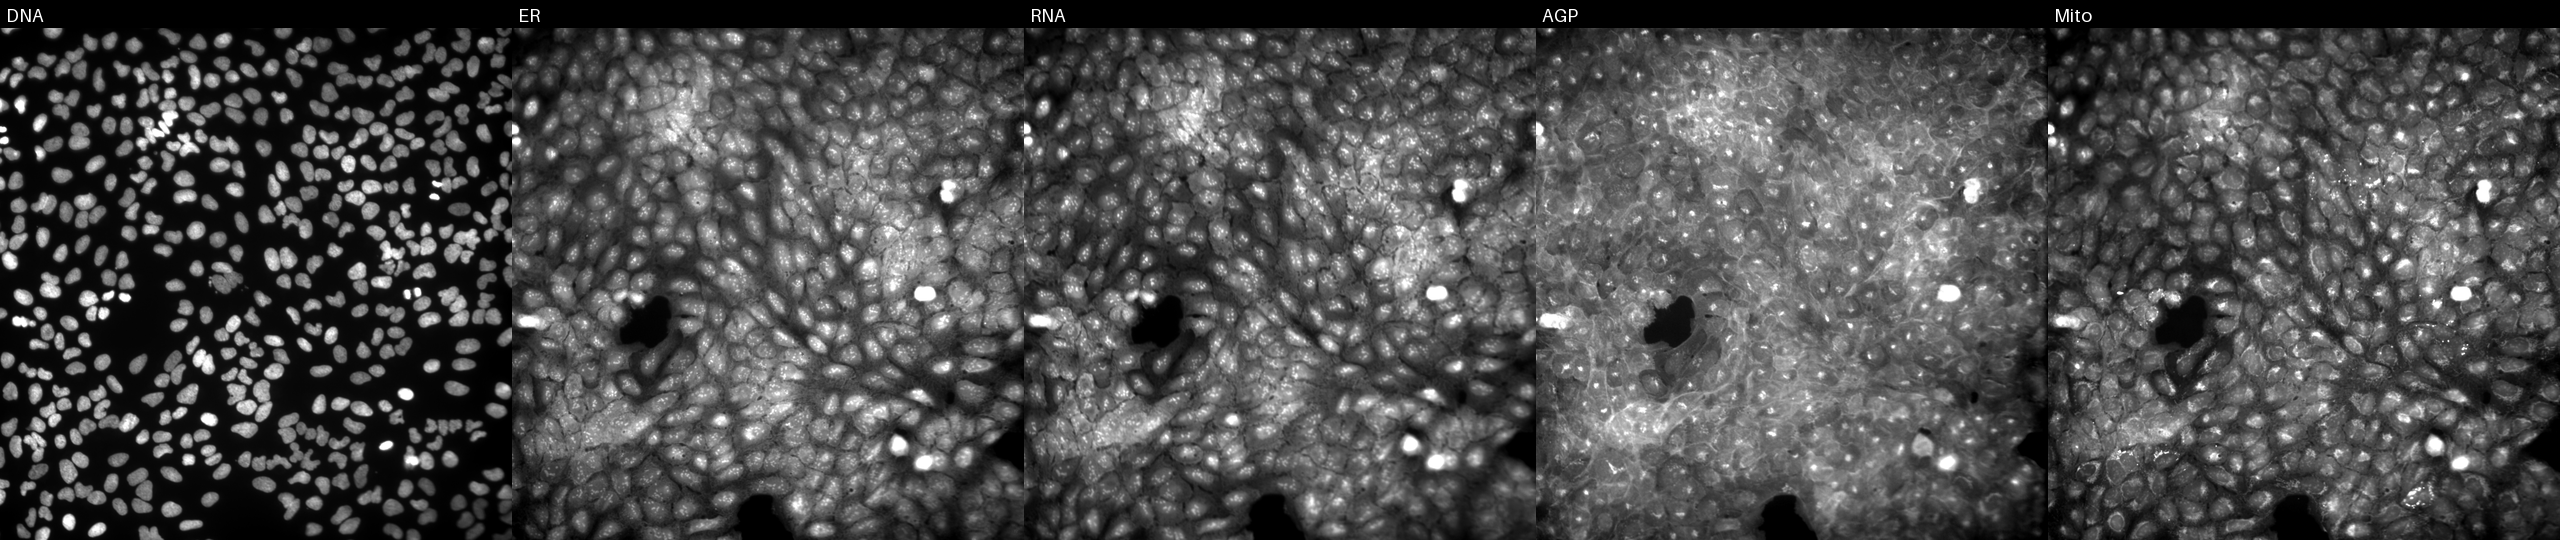
JUMP Cell Painting — COMPOUND plate. U2OS cells exposed to a small-molecule compound (InChIKey PBEXVKFTCRVCMA-UHFFFAOYSA-N) (JUMP id JCP2022_067460). Panels show, left to right, DNA (nuclei); ER (endoplasmic reticulum); RNA (nucleoli and cytoplasmic RNA); AGP (actin cytoskeleton, Golgi, and plasma membrane); Mito (mitochondria). Source 9, plate GR00003381, well Z36.